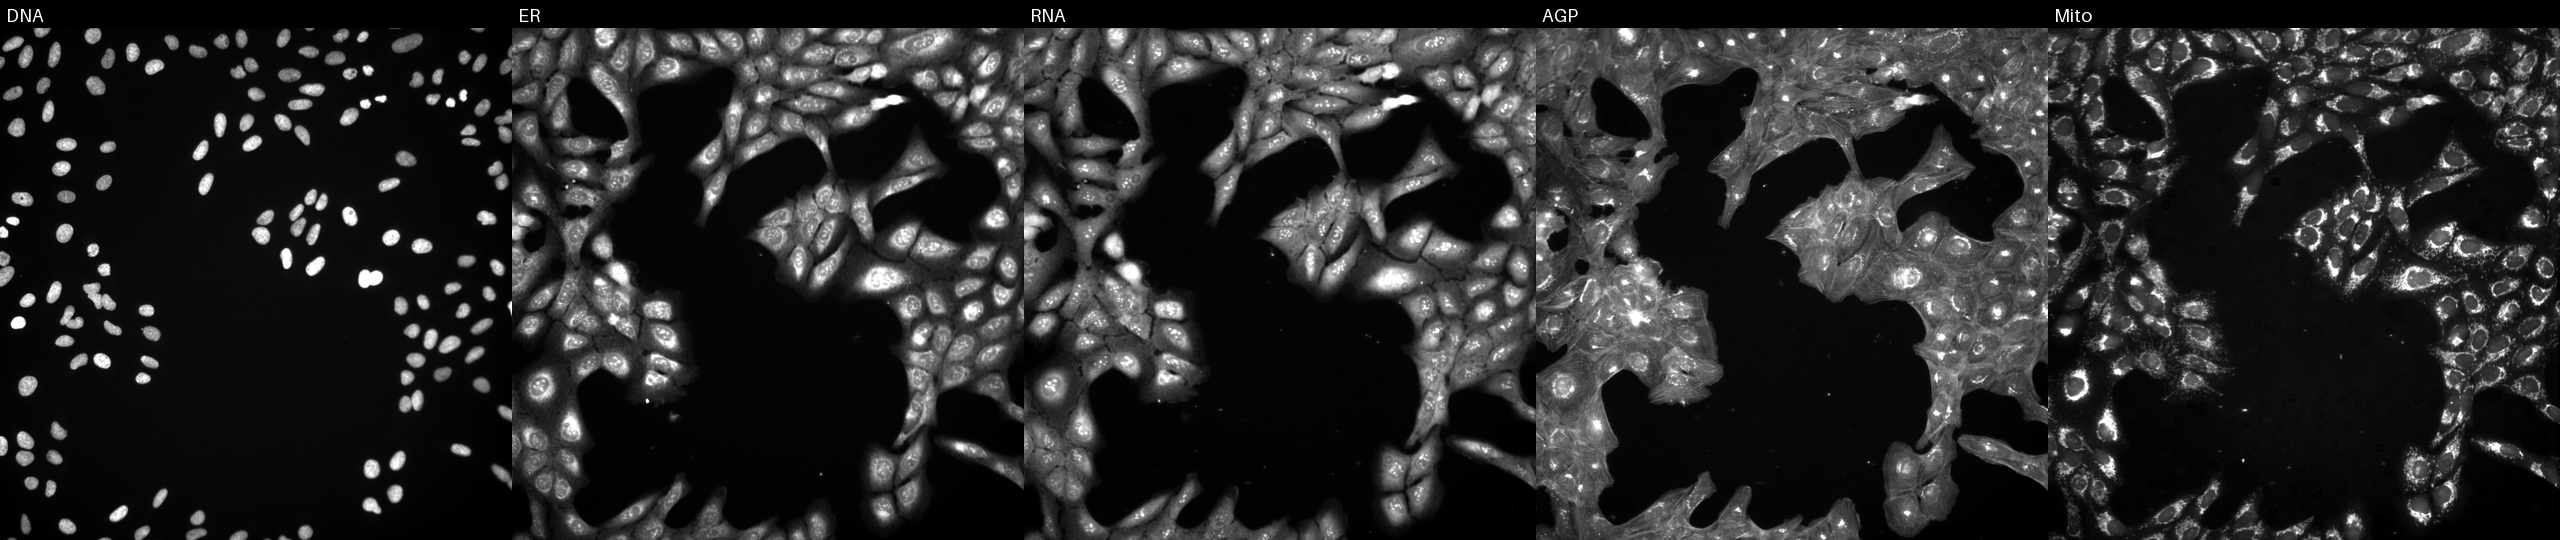
U2OS cells, Cell Painting assay, exposed to a small-molecule compound. The five panels, left to right, show DNA, ER, RNA, AGP, and Mito. Each panel is percentile-stretched 16-bit fluorescence. Source 3, plate BR5867a3, well L04.